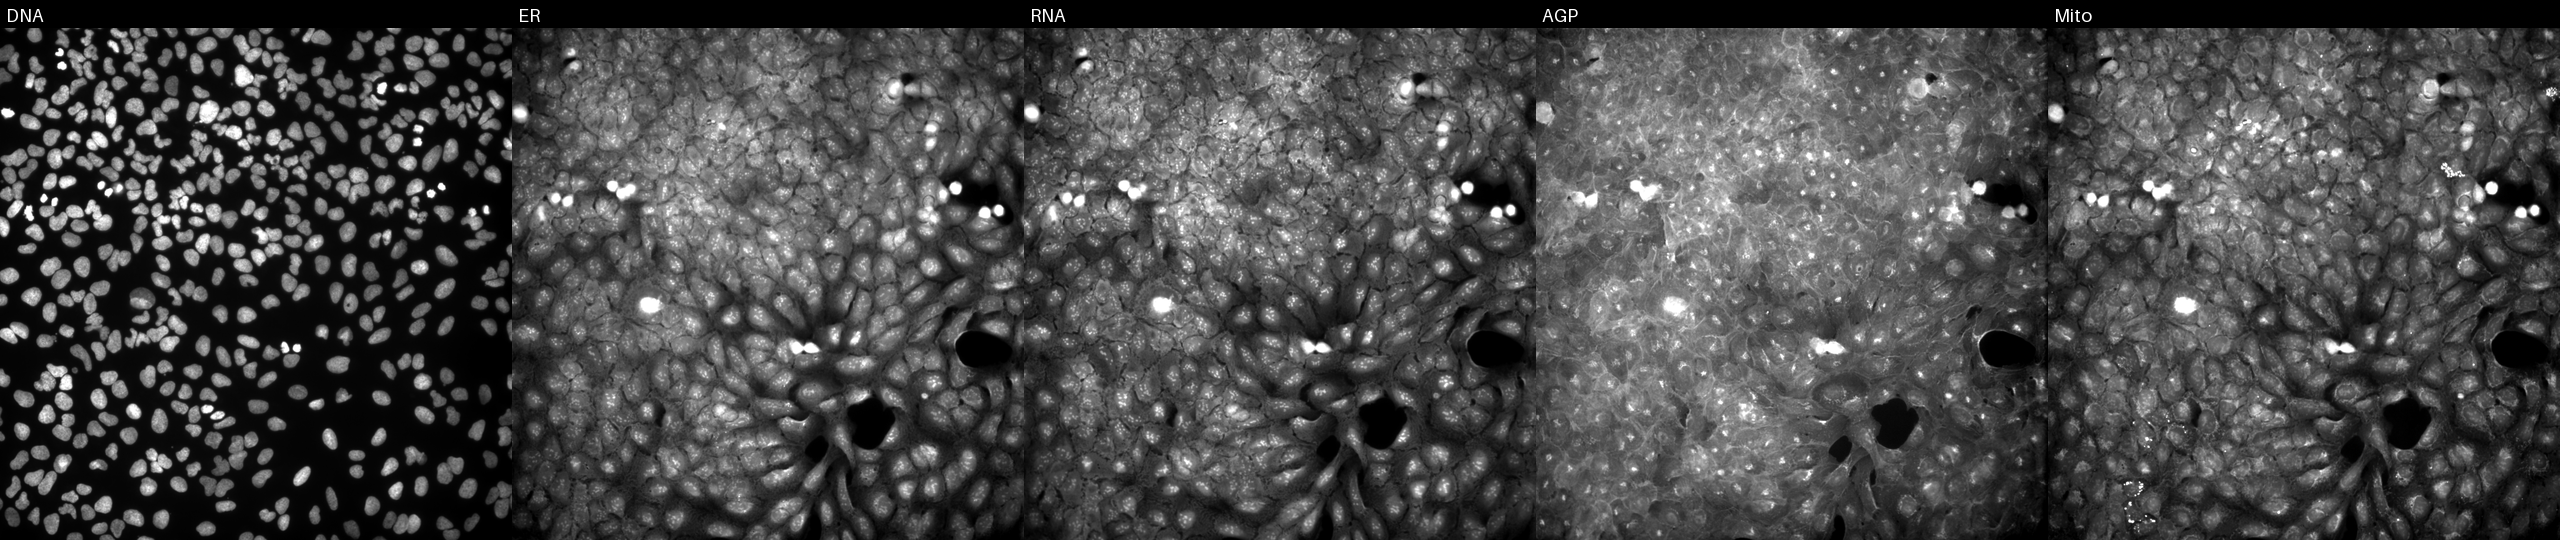
Five-channel Cell Painting image of U2OS cells exposed to a small-molecule compound (InChIKey IXDNGVLGGCIRDA-UHFFFAOYSA-N) [SMILES: Clc1ccc(-c2csc(N3CCOCC3)n2)c(Cl)c1] (JUMP id JCP2022_037936). Panels show, left to right, DNA (nuclei); ER (endoplasmic reticulum); RNA (nucleoli and cytoplasmic RNA); AGP (actin cytoskeleton, Golgi, and plasma membrane); Mito (mitochondria). Source 9, plate GR00003381, well P31.